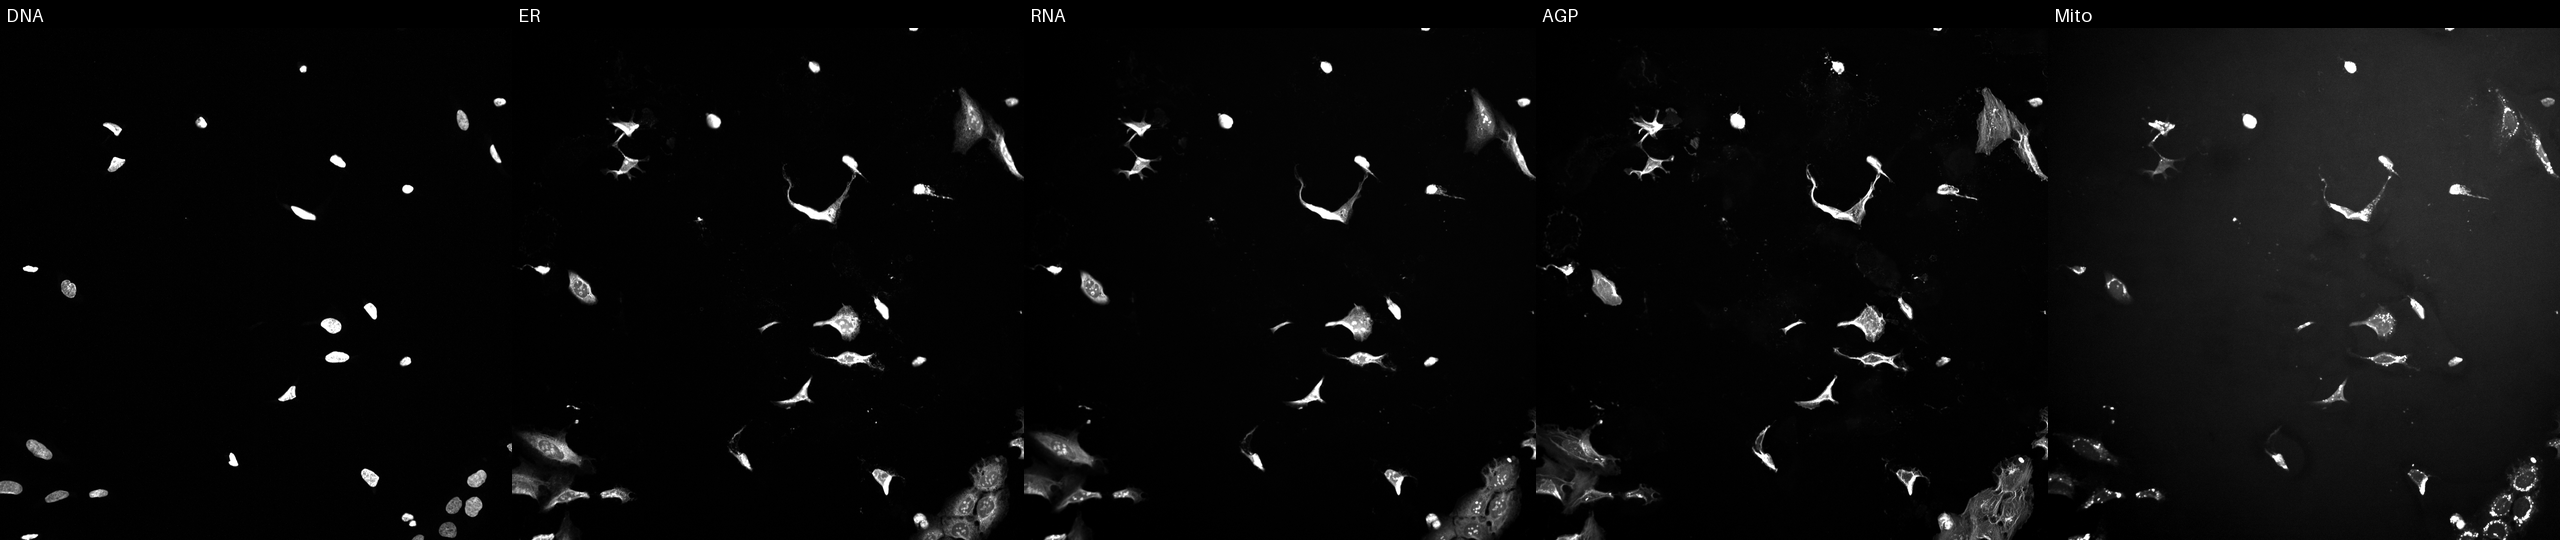
Five-channel Cell Painting image of U2OS cells exposed to a small-molecule compound (InChIKey VSWDORGPIHIGNW-UHFFFAOYSA-N) [SMILES: S=C(S)N1CCCC1]. The five panels, left to right, show DNA (nuclei); ER (endoplasmic reticulum); RNA (nucleoli and cytoplasmic RNA); AGP (actin cytoskeleton, Golgi, and plasma membrane); Mito (mitochondria). Source 10, plate Dest210726-160150, well P19.